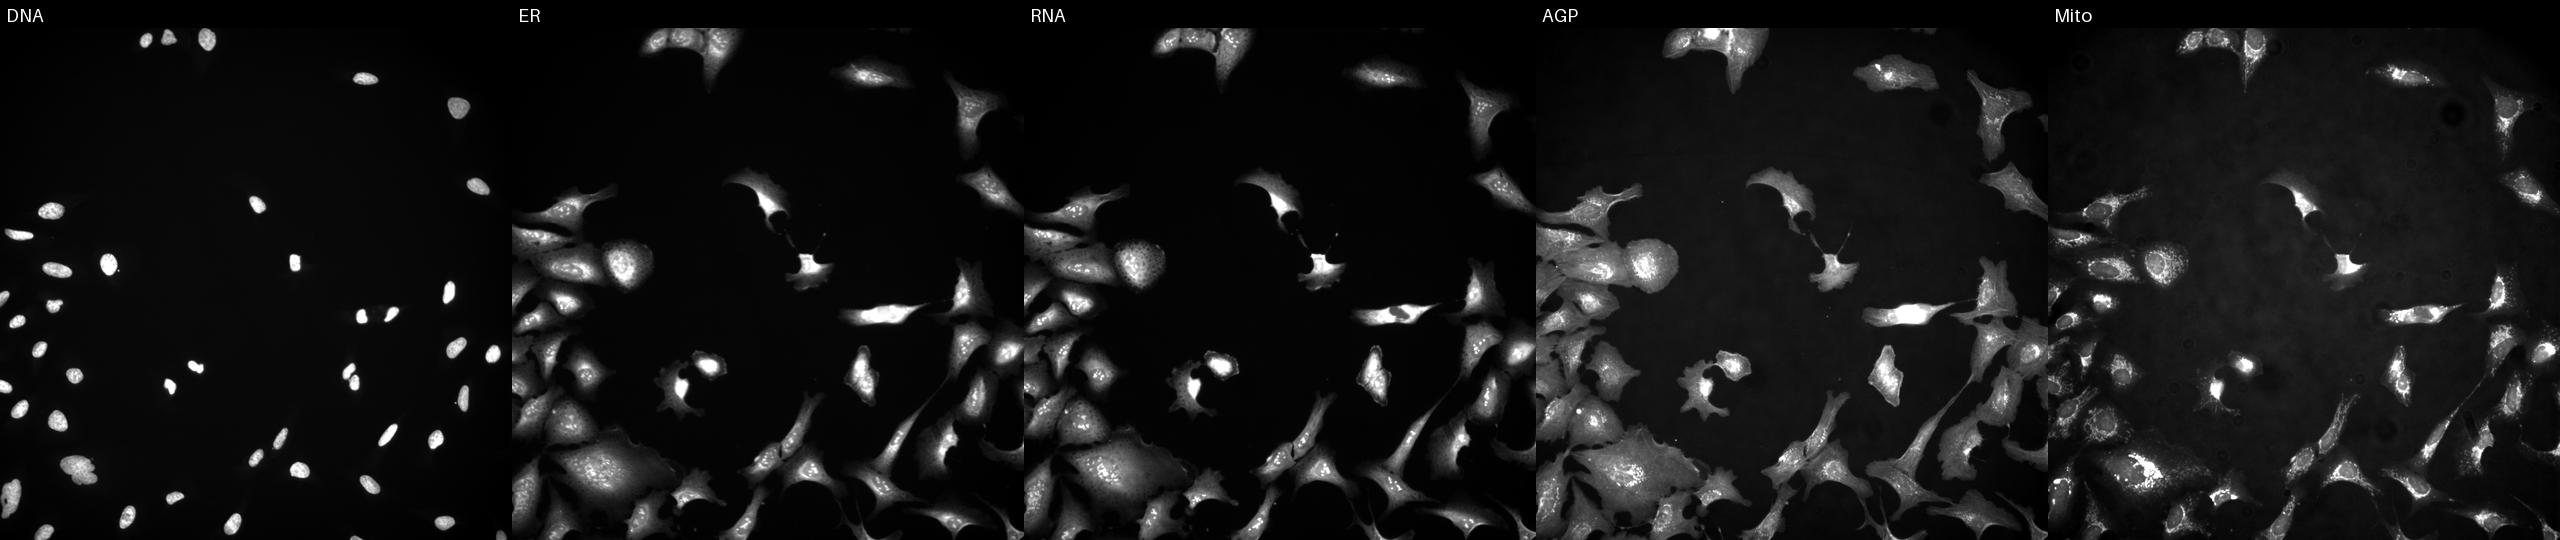
JUMP Cell Painting — ORF plate. U2OS cells transduced with an ORF construct for C19orf48 (JUMP id JCP2022_904144). Channels (left→right): DNA, ER, RNA, AGP, and Mito. Source 4, plate BR00124787, well I12.